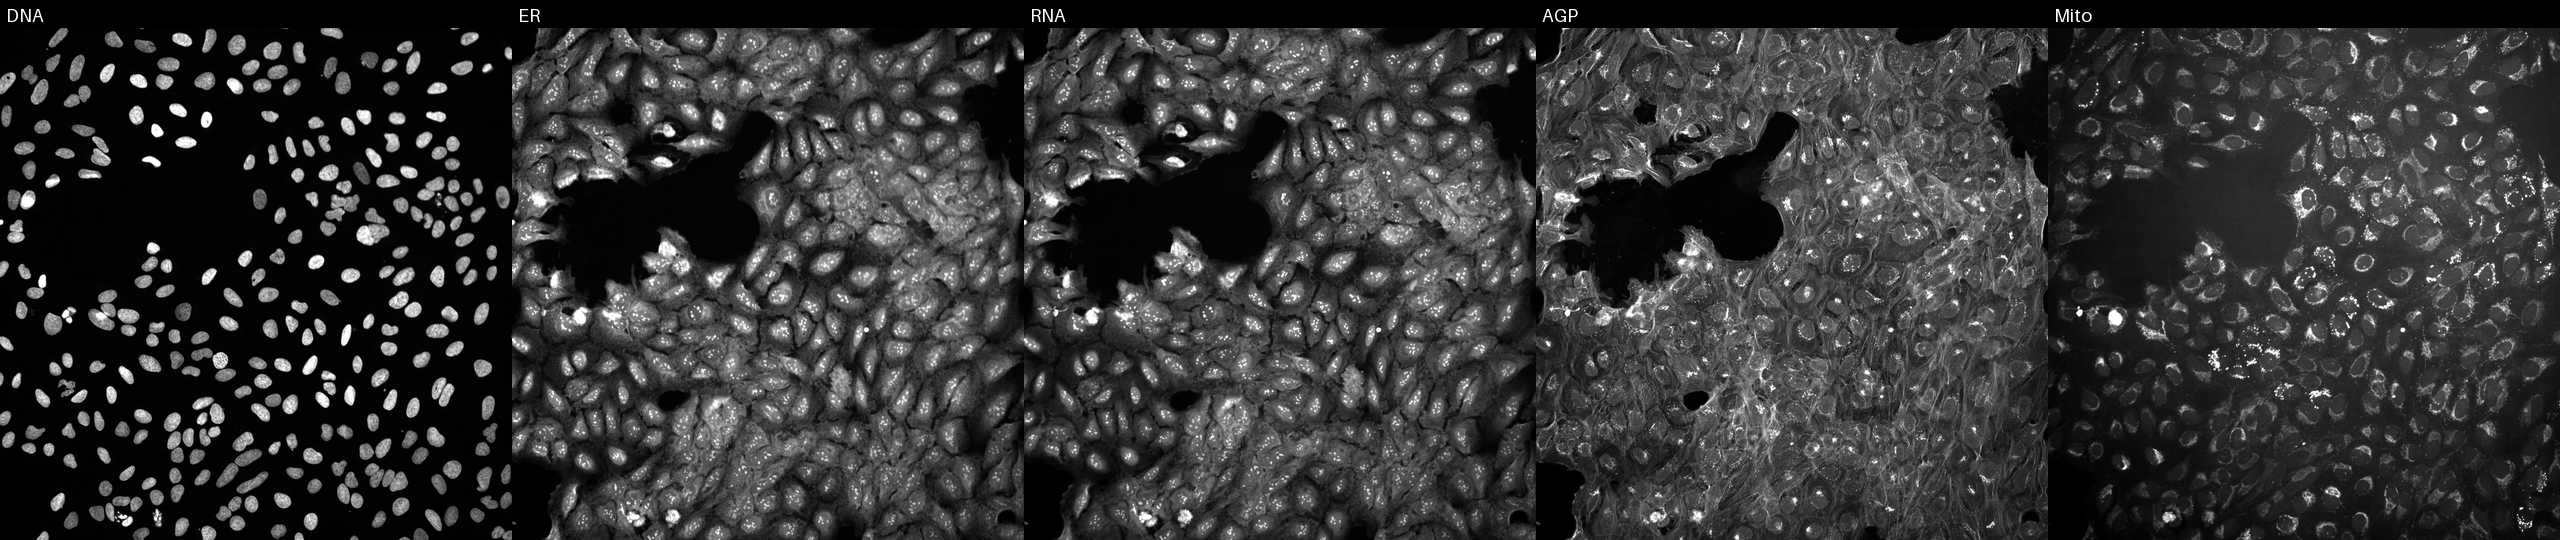
This image strip shows the five Cell Painting channels for a single field of U2OS cells exposed to a small-molecule compound (JUMP id JCP2022_035427). Channels (left→right): DNA (nuclei); ER (endoplasmic reticulum); RNA (nucleoli and cytoplasmic RNA); AGP (actin cytoskeleton, Golgi, and plasma membrane); Mito (mitochondria).